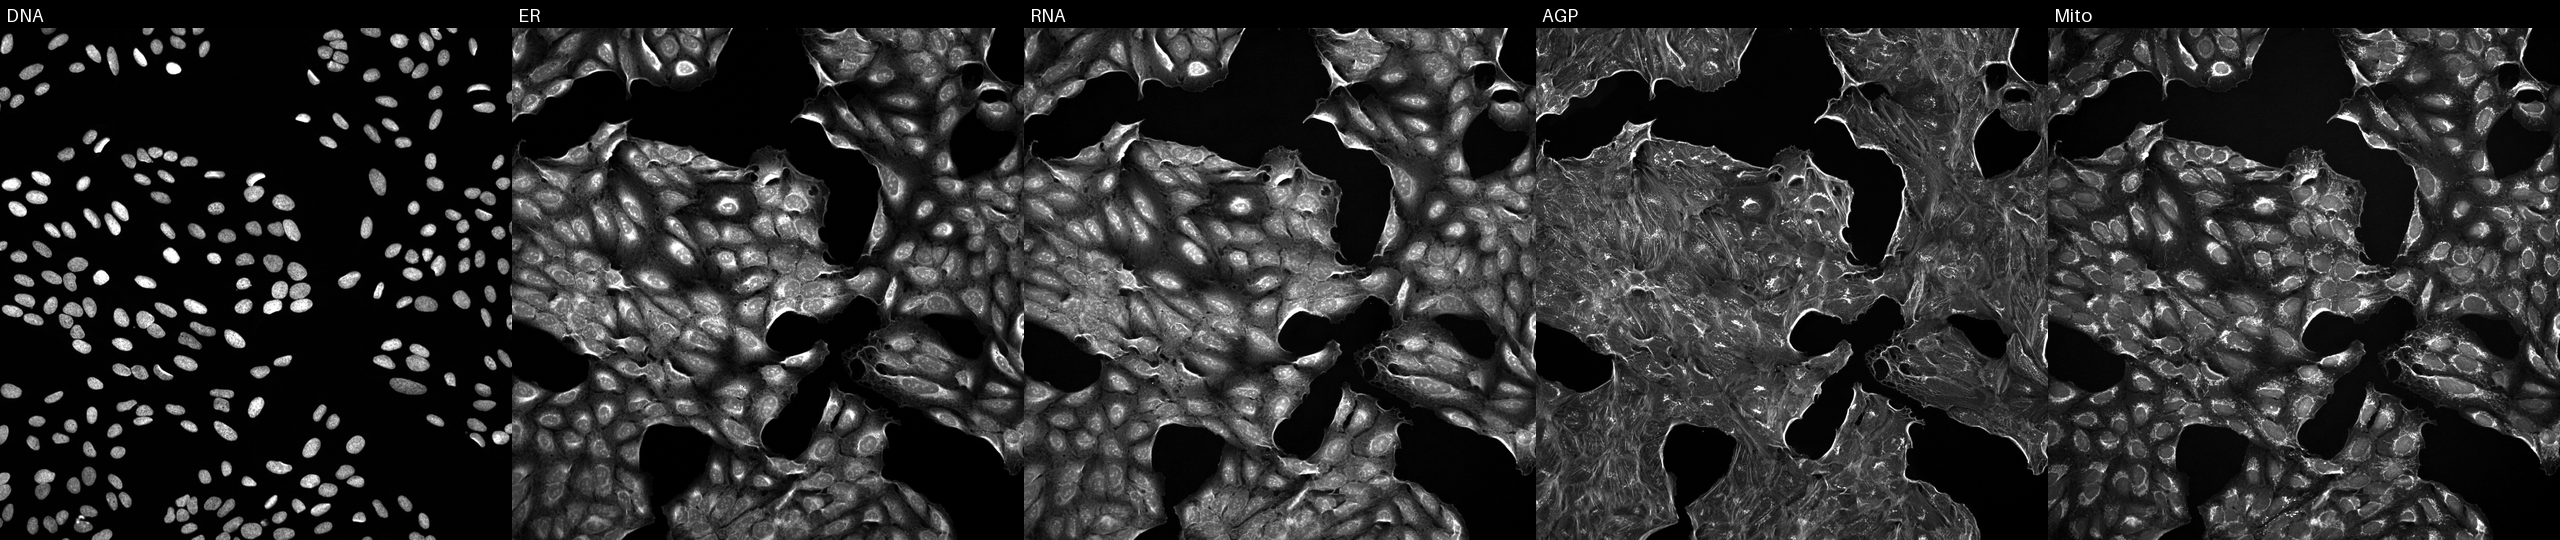
Five-channel Cell Painting image of U2OS cells exposed to a small-molecule compound (InChIKey BLVQHYHDYFTPDV-UHFFFAOYSA-N). From left to right: DNA (nuclei); ER (endoplasmic reticulum); RNA (nucleoli and cytoplasmic RNA); AGP (actin cytoskeleton, Golgi, and plasma membrane); Mito (mitochondria).